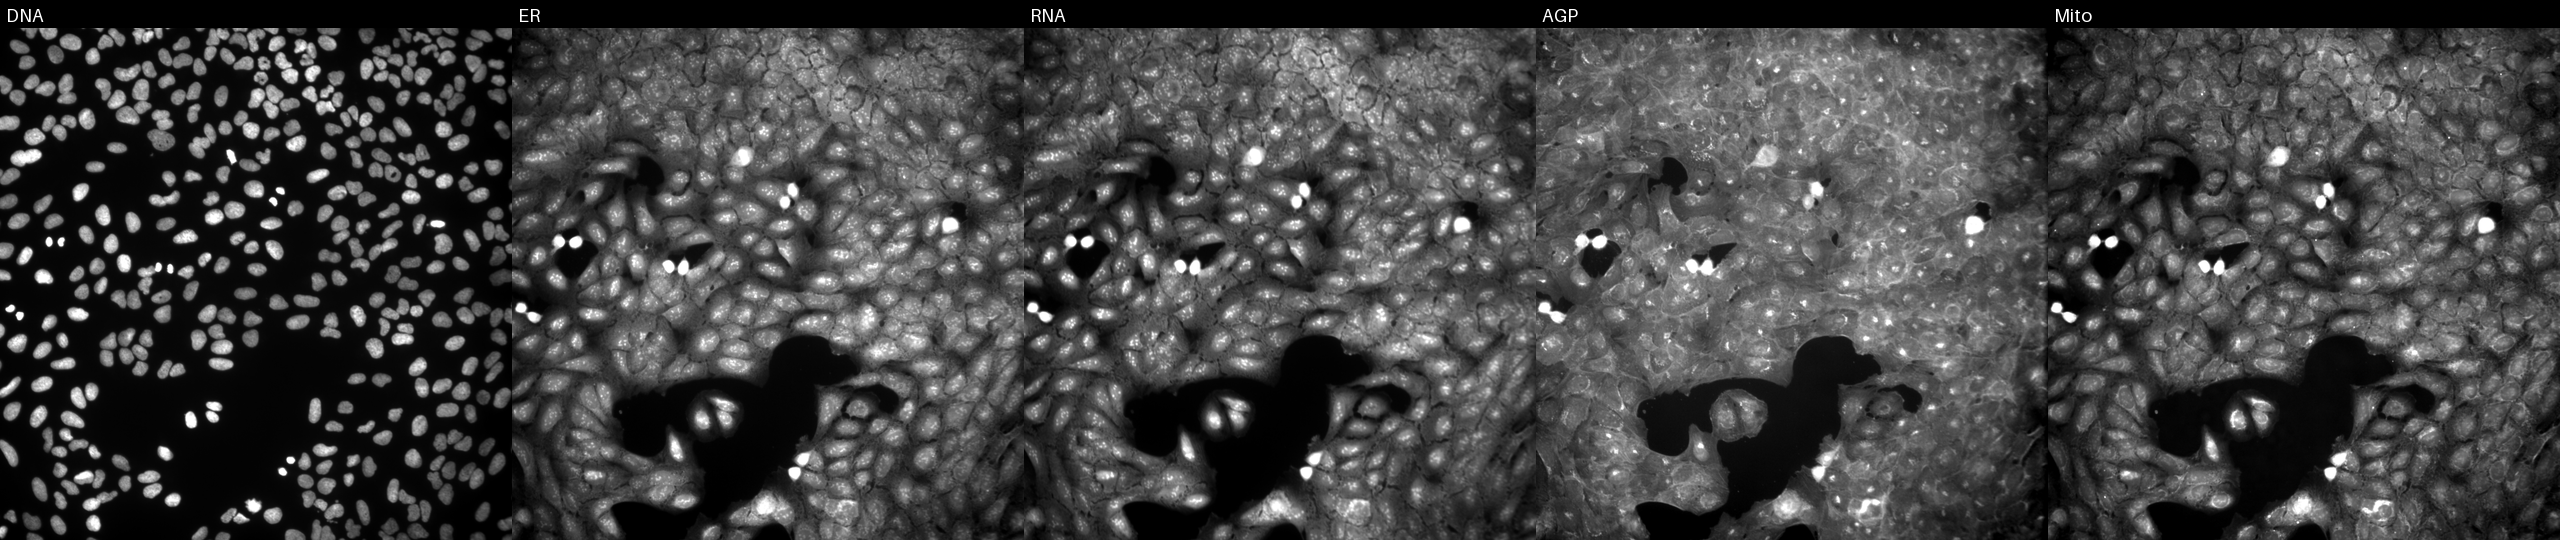
High-content fluorescence microscopy (Cell Painting). Cell line: U2OS. Perturbation: perturbed with a small-molecule compound. Channels (left→right): Hoechst 33342, concanavalin A, SYTO 14, phalloidin and WGA, MitoTracker. Source 9, plate GR00003381, well H39.